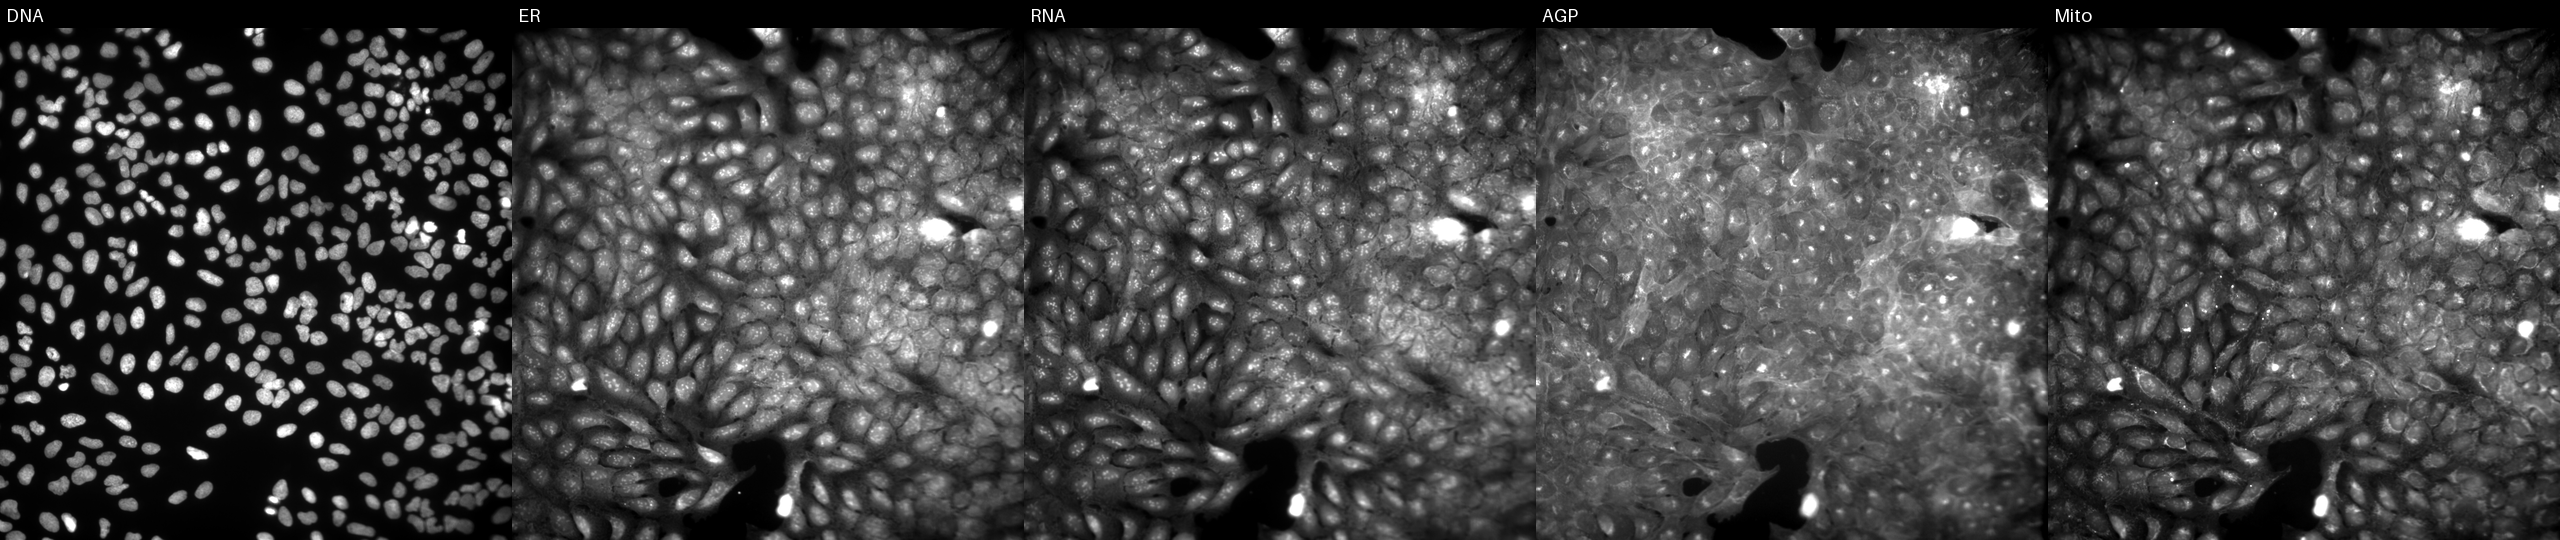
This image strip shows the five Cell Painting channels for a single field of U2OS cells perturbed with a small-molecule compound (InChIKey PHUJDAVPFVXMOP-UHFFFAOYSA-N) (JUMP id JCP2022_068684). From left to right: DNA, ER, RNA, AGP, and Mito. Source 9, plate GR00003382, well Y39.